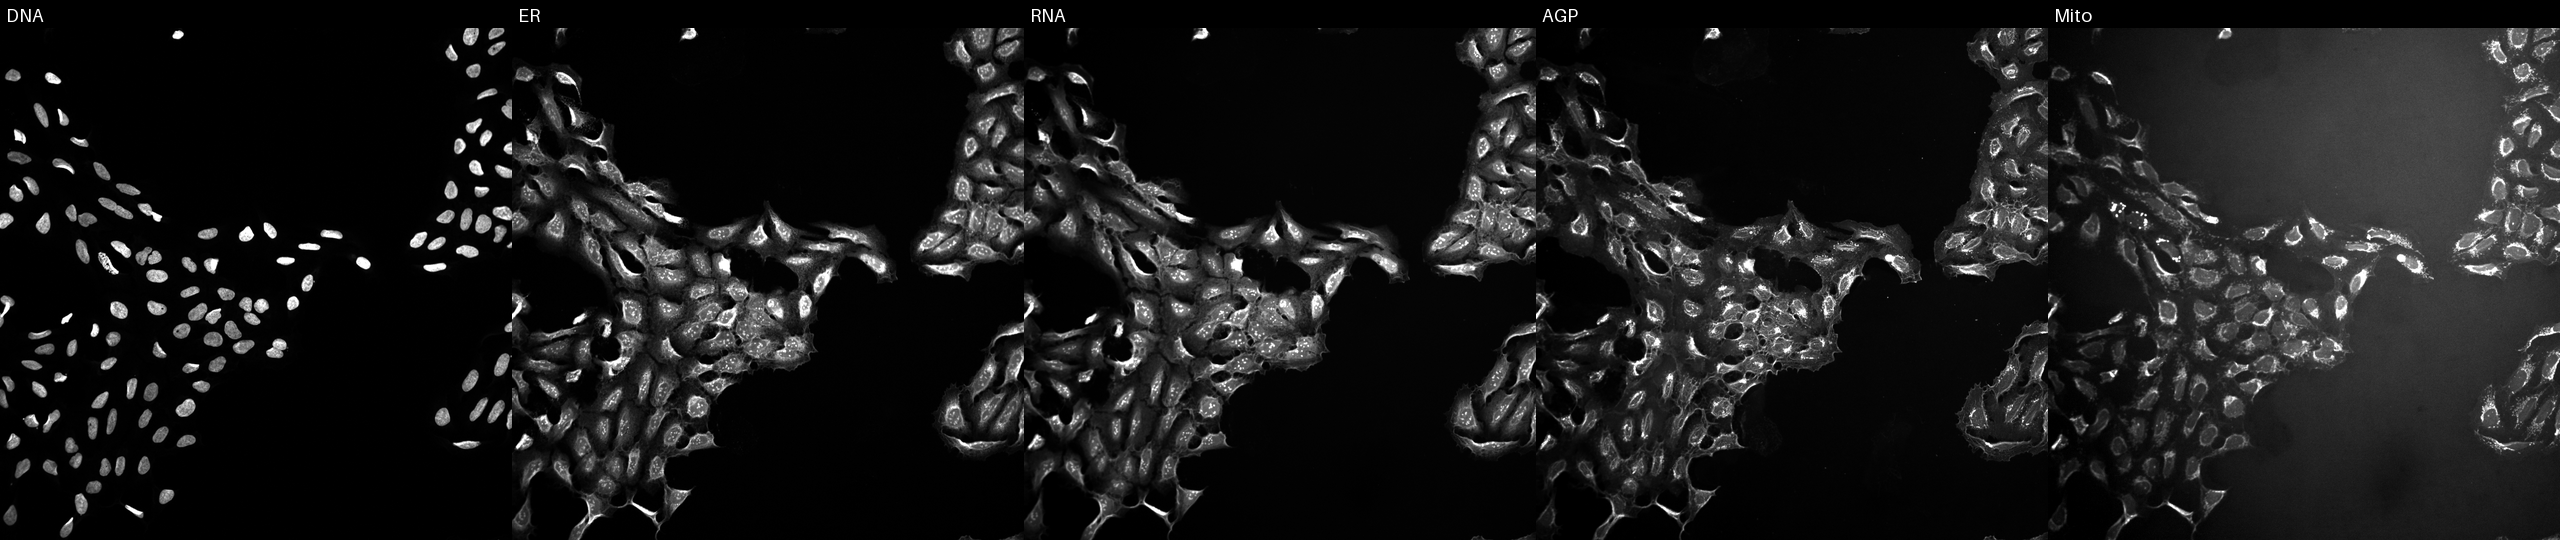
Channels (left→right): DNA, ER, RNA, AGP, and Mito. U2OS osteosarcoma cells perturbed with a small-molecule compound (InChIKey KXDROGADUISDGY-UHFFFAOYSA-N) [SMILES: N=C(NCc1ccccc1)NC(=O)c1nc(Cl)c(=N)[nH]c1N] (JUMP id JCP2022_047559). Cell Painting assay, JUMP-CP dataset. Source 10, plate Dest210803-153958, well B21.